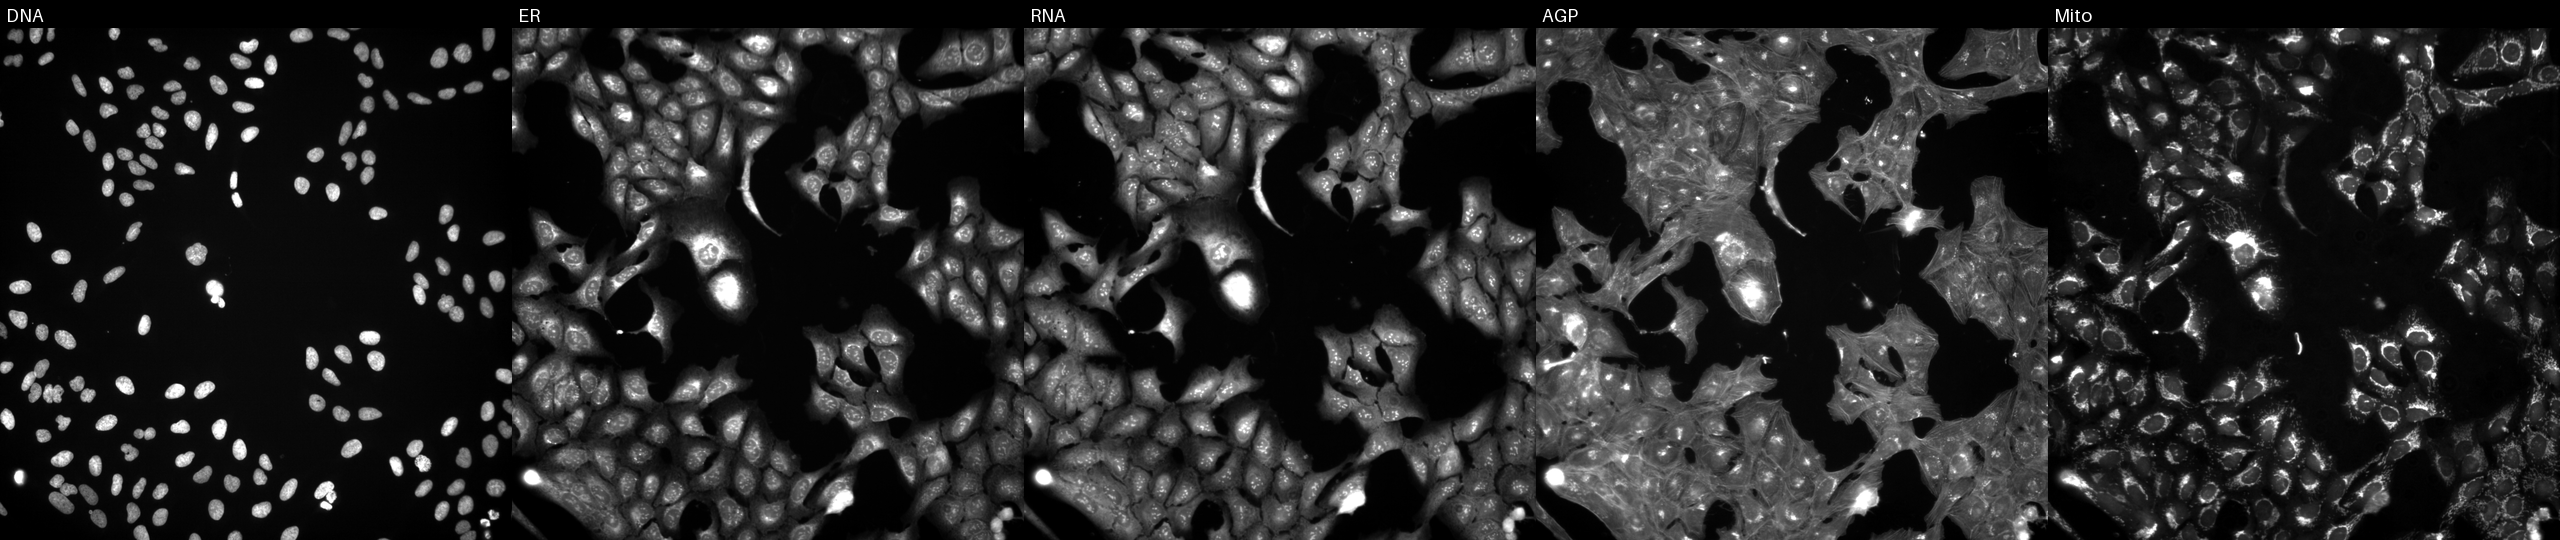
JUMP Cell Painting — COMPOUND plate. U2OS cells exposed to a small-molecule compound. Panels show, left to right, DNA, ER, RNA, AGP, and Mito. Source 3, plate BR5867b3, well N04.